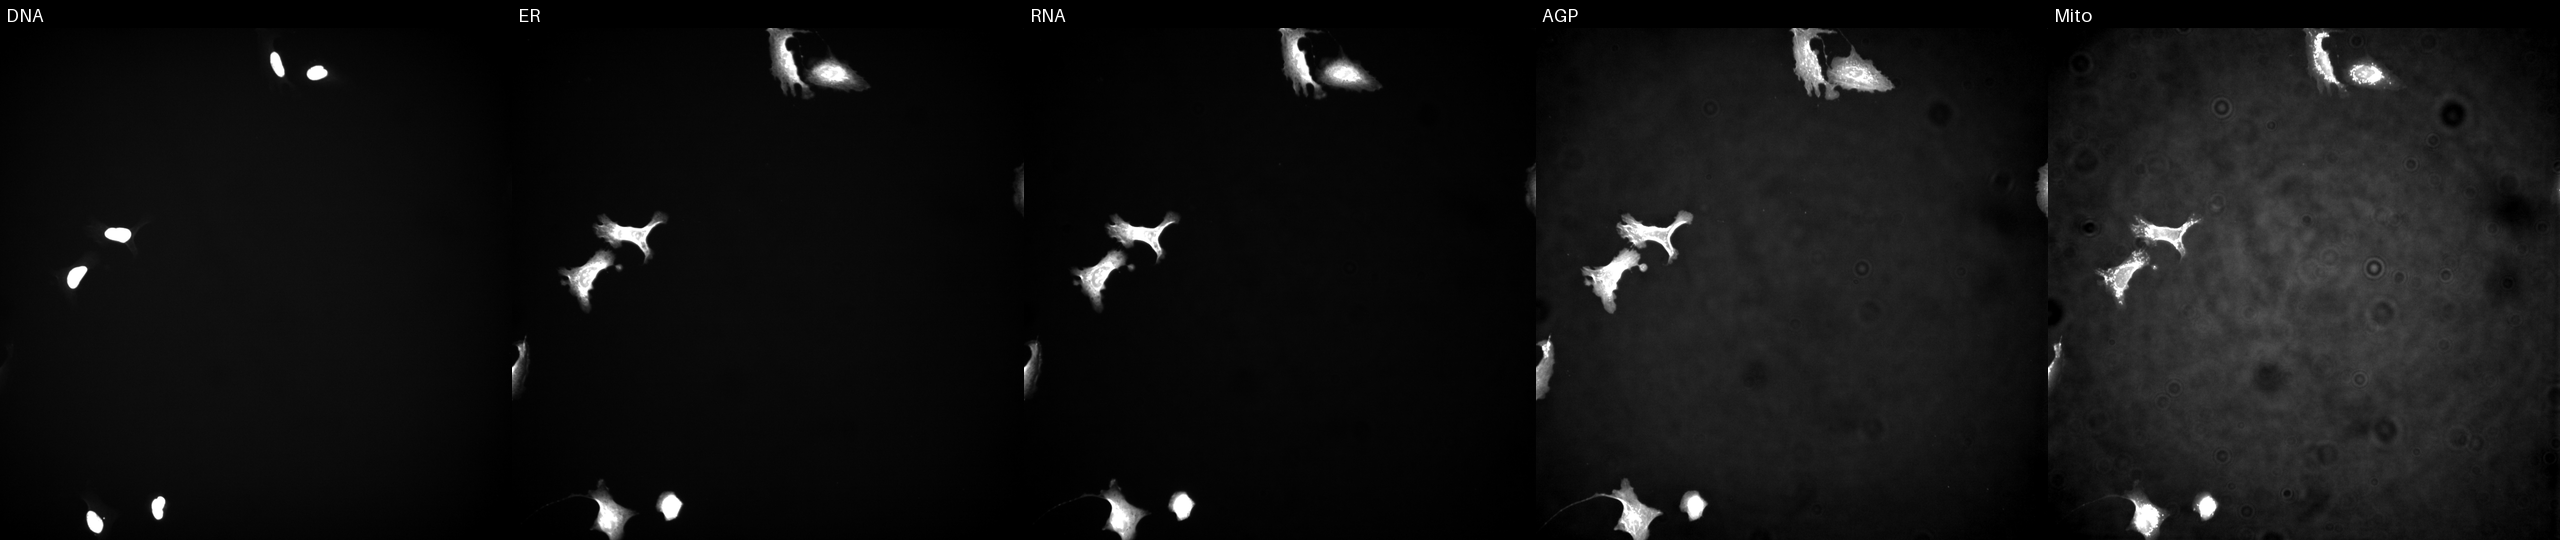
U2OS cells, Cell Painting assay, overexpressing PDK3 via ORF transduction. From left to right: Hoechst 33342, concanavalin A, SYTO 14, phalloidin and WGA, MitoTracker. Each panel is percentile-stretched 16-bit fluorescence.